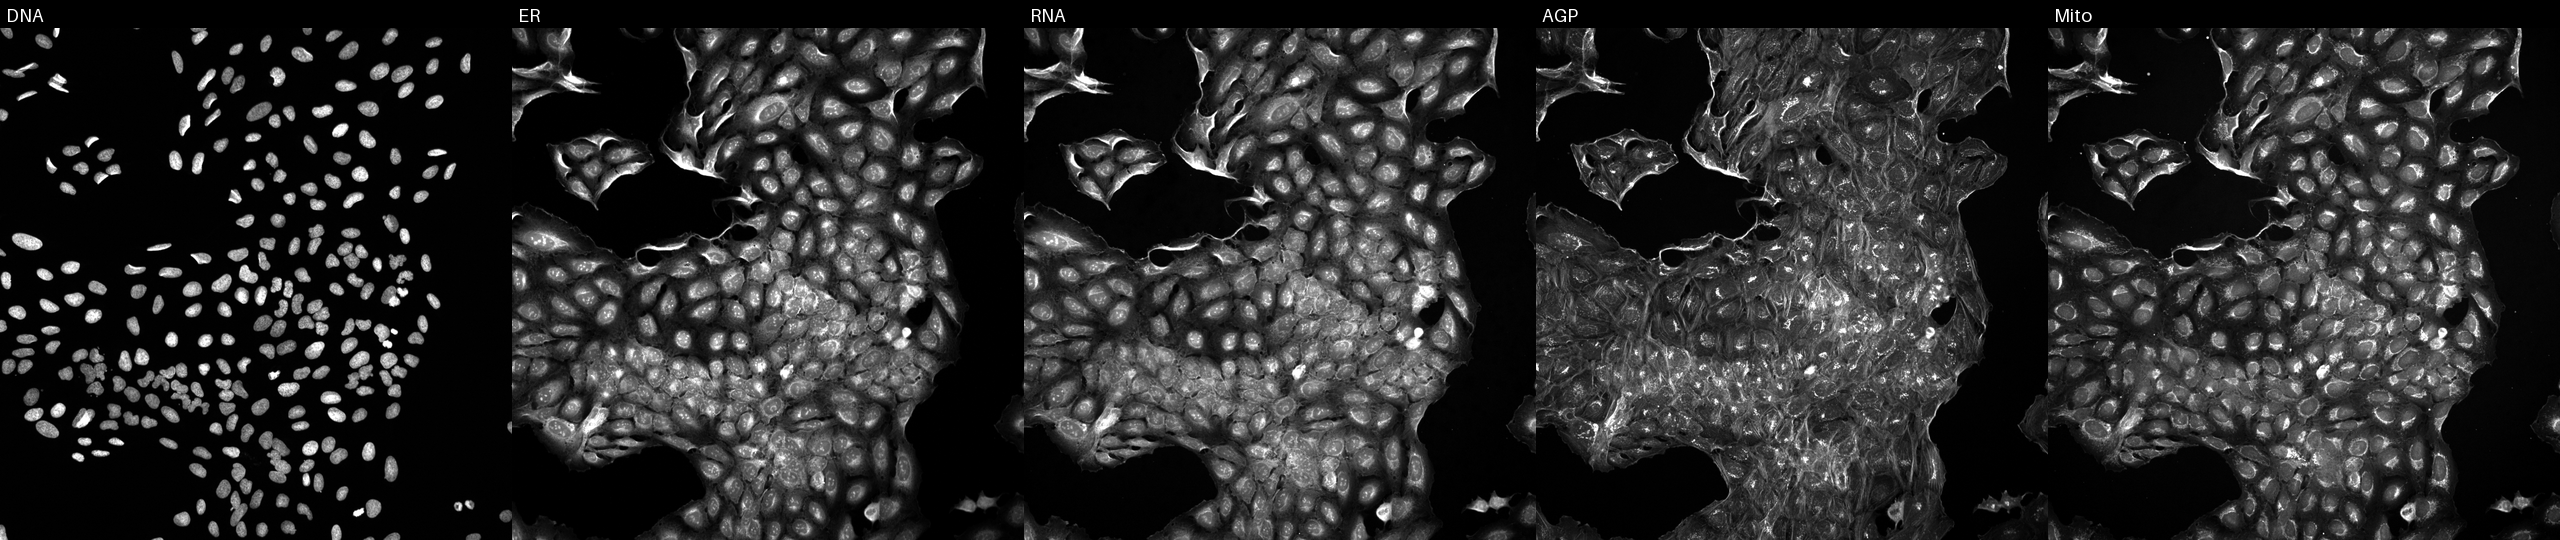
Five-channel Cell Painting image of U2OS cells treated with a small-molecule compound (InChIKey AZRSBVJYKLIFMJ-UHFFFAOYSA-N) (JUMP id JCP2022_004888). Channels (left→right): Hoechst 33342, concanavalin A, SYTO 14, phalloidin and WGA, MitoTracker. Source 5, plate APTJUM105, well D22.